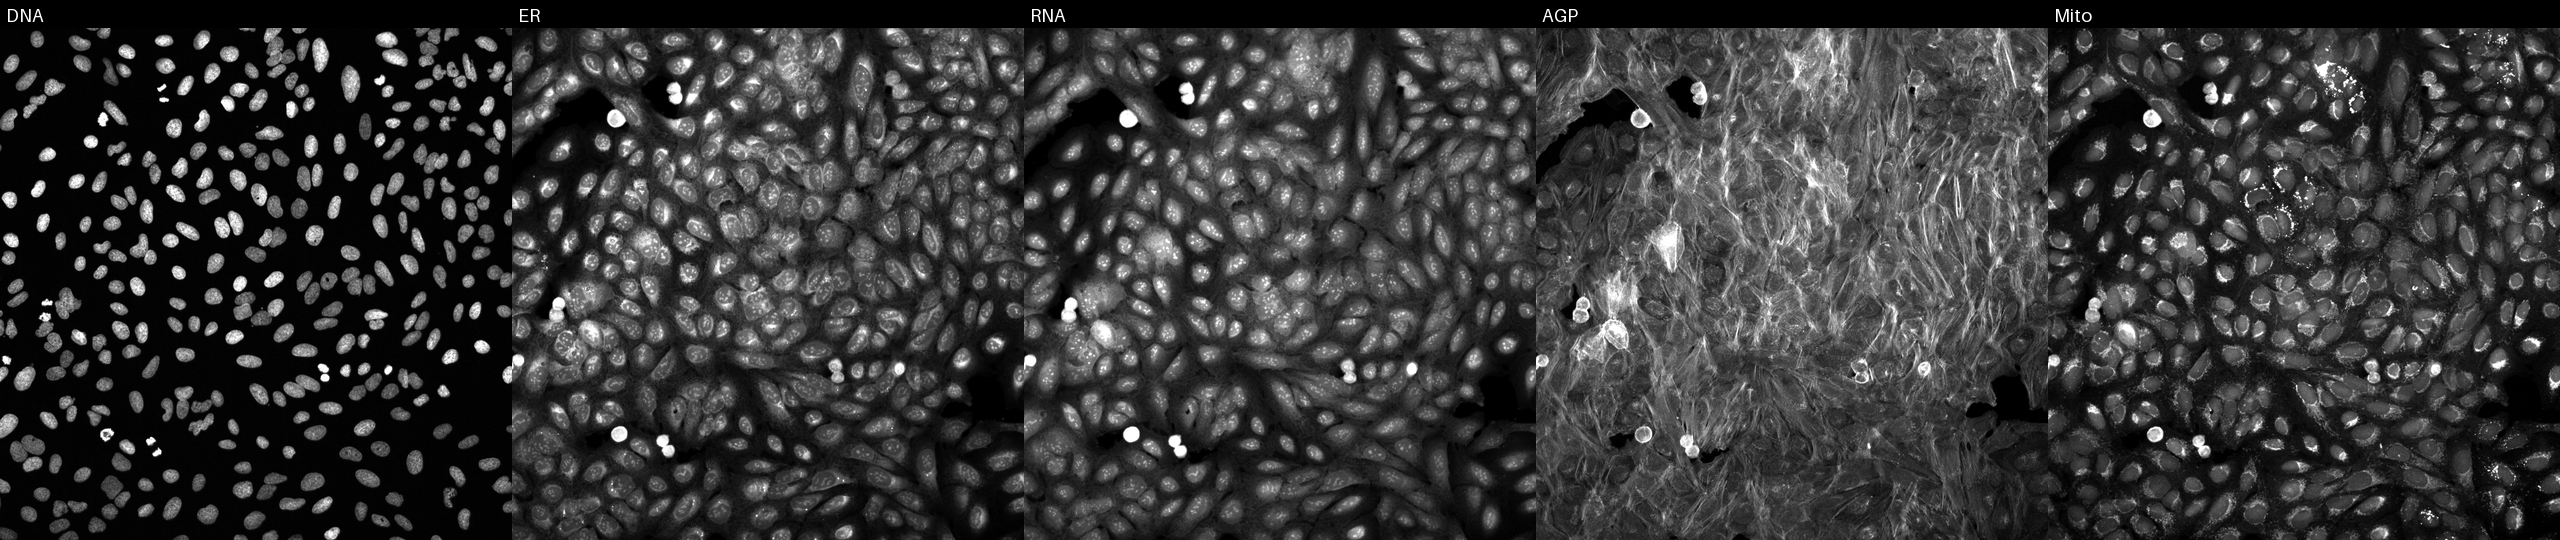
High-content fluorescence microscopy (Cell Painting). Cell line: U2OS. Perturbation: perturbed with a small-molecule compound [SMILES: CC(N)C(=O)NCC(=O)NC1CSSCC(C(=O)O)NC(=O)C(CO)NC(=O)C(C(C)O)NC(=O)C(Cc2ccccc2)NC(=O)C(C(C)O)NC(=O)C(CCCCN)NC(=O)C(Cc2c[nH]c3ccccc23)NC(=O)C(Cc2ccccc2)NC(=O)C(Cc2ccccc2)NC(=O)C(CC(N)=O)NC(=O)C(CCCCN)NC1=O] (JUMP id JCP2022_059103). The five panels, left to right, show DNA, ER, RNA, AGP, and Mito.